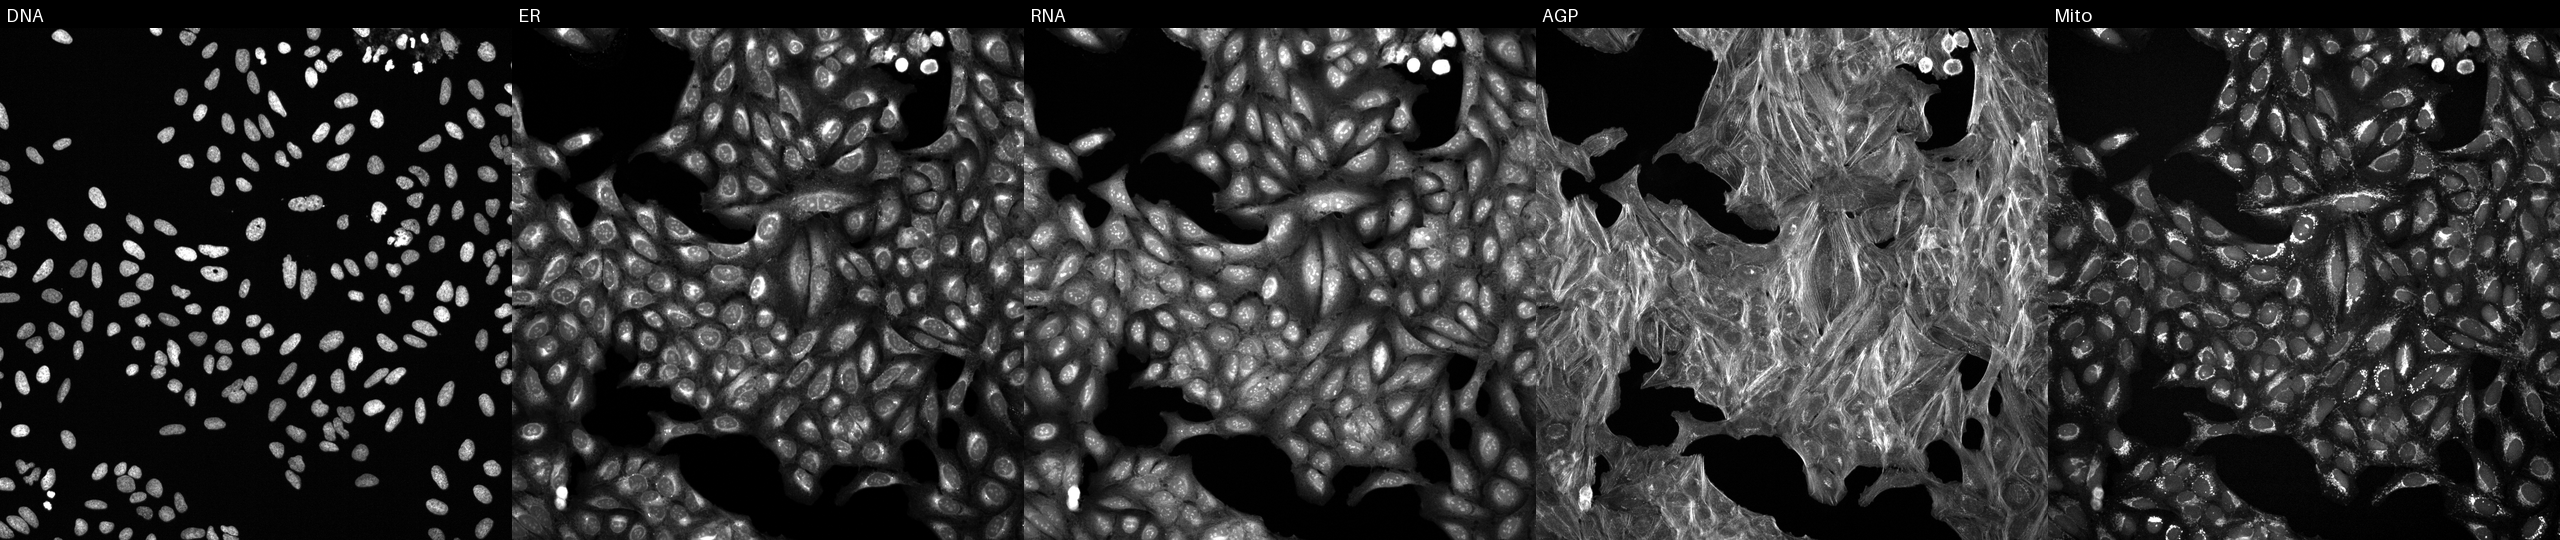
U2OS cells, Cell Painting assay, exposed to a small-molecule compound (InChIKey MVCQKIKWYUURMU-UHFFFAOYSA-N). From left to right: Hoechst 33342, concanavalin A, SYTO 14, phalloidin and WGA, MitoTracker. Each panel is percentile-stretched 16-bit fluorescence. Source 6, plate 110000293093, well G11.